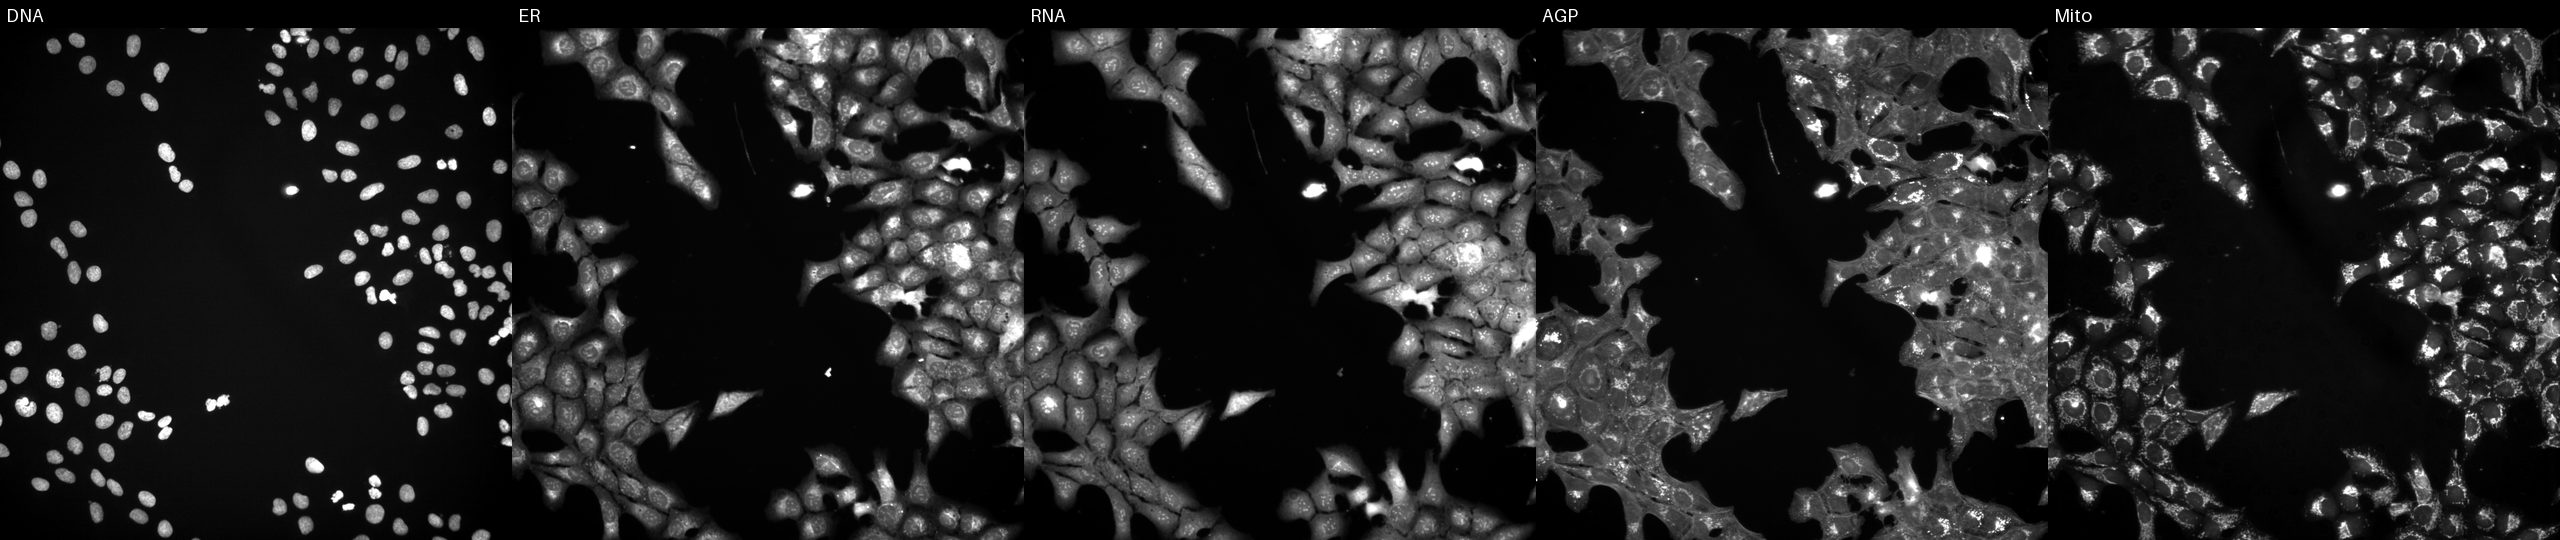
From left to right: DNA, ER, RNA, AGP, and Mito. U2OS osteosarcoma cells exposed to a small-molecule compound (InChIKey ZYVXTMKTGDARKR-UHFFFAOYSA-N) [SMILES: COc1cc(N2CCN(C)CC2)ccc1N=c1nc(-c2cn(C)c3cnccc23)cc[nH]1] (JUMP id JCP2022_116560). Cell Painting assay, JUMP-CP dataset. Source 3, plate JCPQC053, well J09.